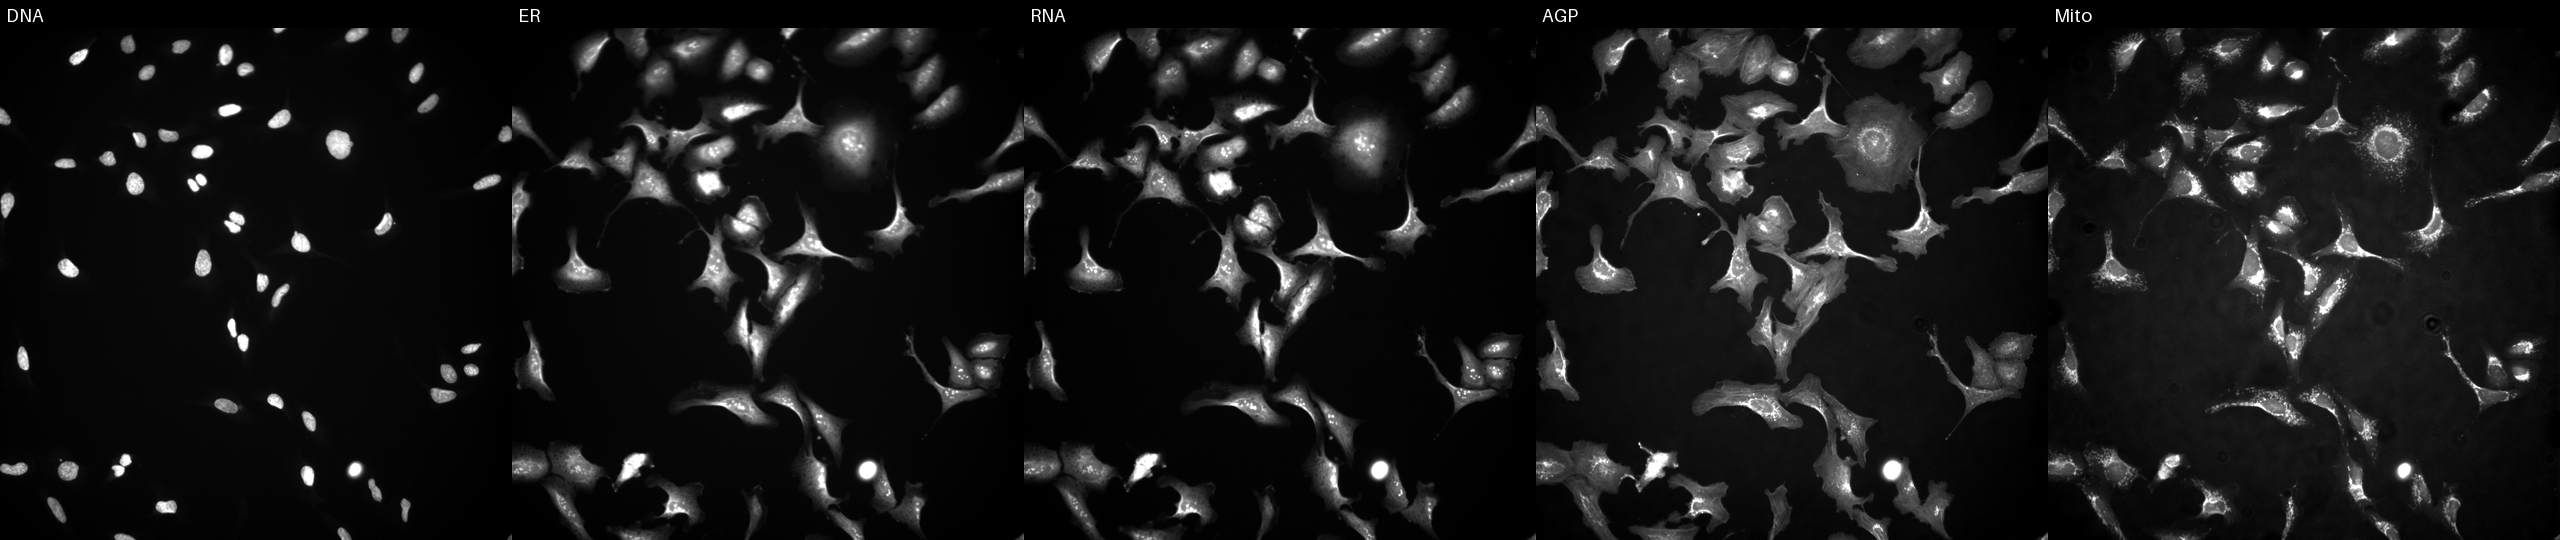
Panels show, left to right, DNA (nuclei); ER (endoplasmic reticulum); RNA (nucleoli and cytoplasmic RNA); AGP (actin cytoskeleton, Golgi, and plasma membrane); Mito (mitochondria). U2OS osteosarcoma cells overexpressing VAX2 via ORF transduction. Cell Painting assay, JUMP-CP dataset. Source 4, plate BR00117035, well D10.